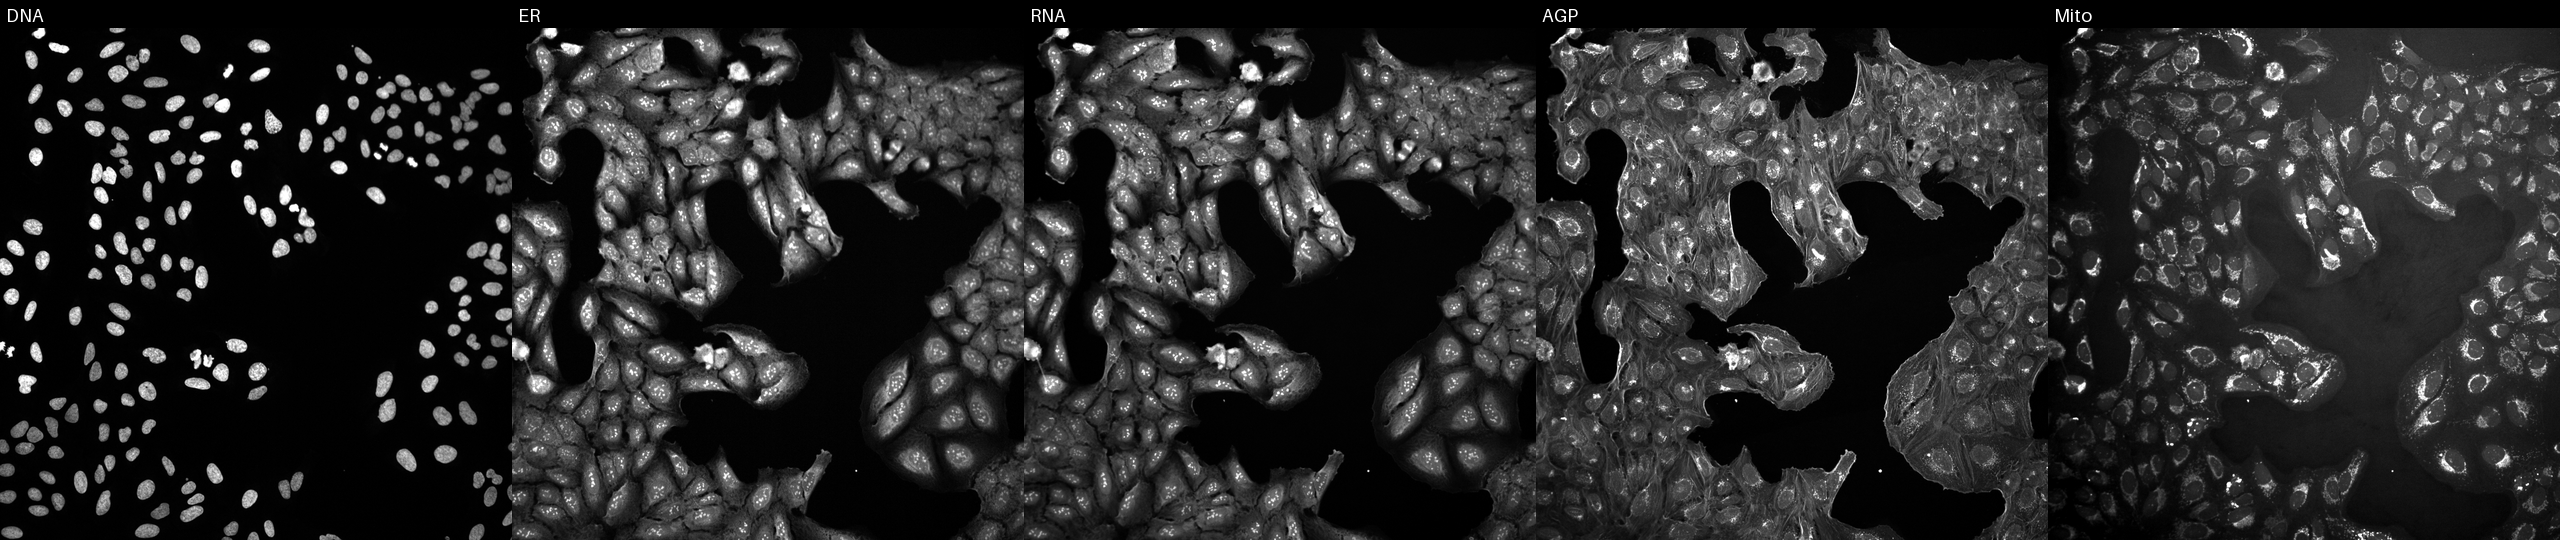
U2OS cells, Cell Painting assay, in an empty control well (no perturbation). From left to right: Hoechst 33342, concanavalin A, SYTO 14, phalloidin and WGA, MitoTracker. Each panel is percentile-stretched 16-bit fluorescence. Source 10, plate Dest210531-152149, well C17.